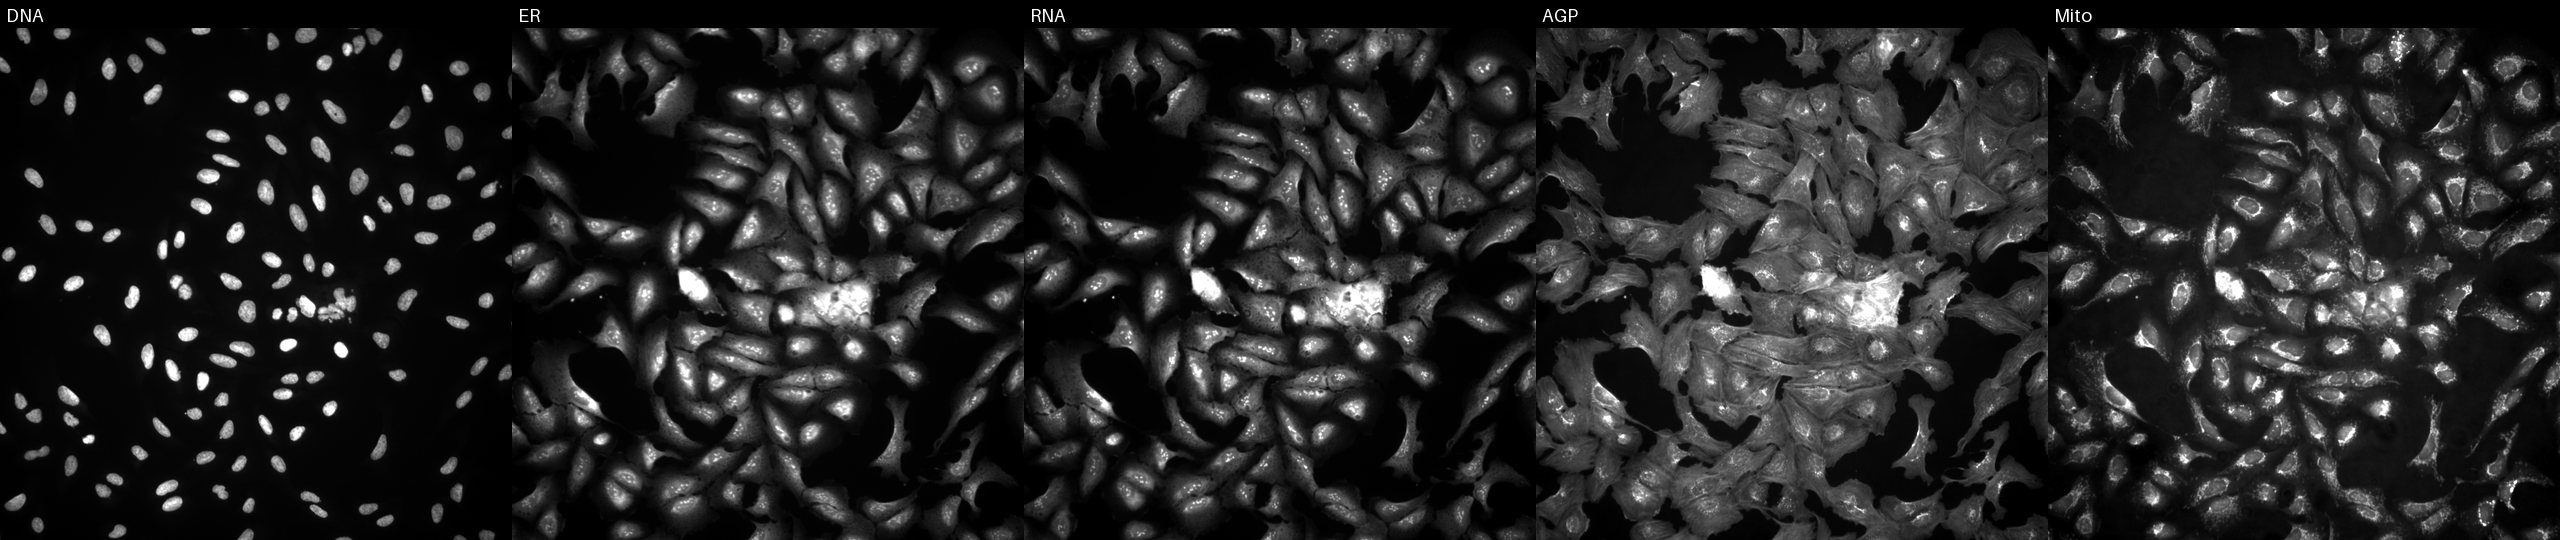
Five-channel Cell Painting image of U2OS cells with SH3BGRL3 overexpressed (ORF). The five panels, left to right, show Hoechst 33342, concanavalin A, SYTO 14, phalloidin and WGA, MitoTracker.